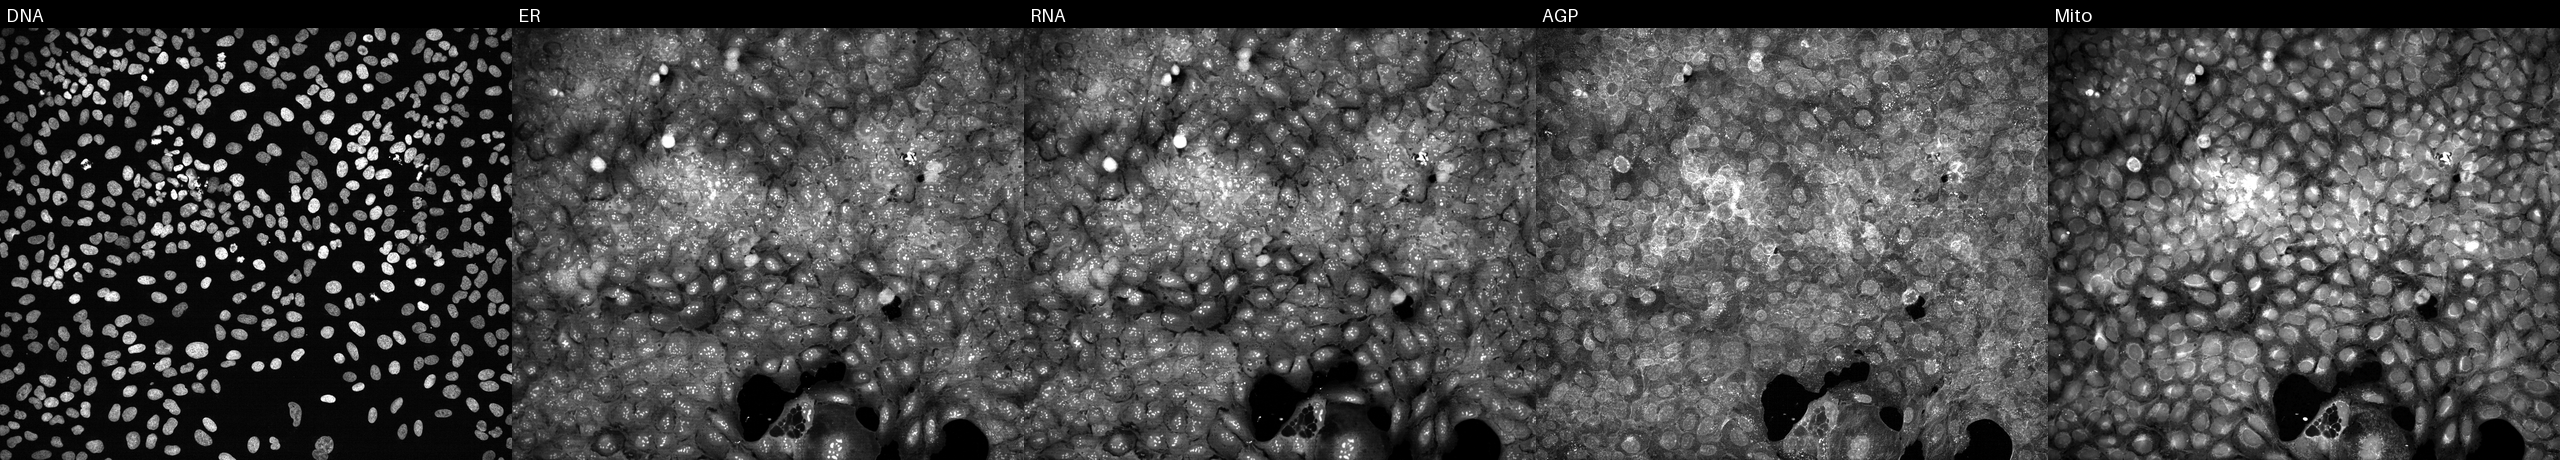
Five-channel Cell Painting image of U2OS cells with no CRISPR guide (negative control). Channels (left→right): Hoechst 33342, concanavalin A, SYTO 14, phalloidin and WGA, MitoTracker.